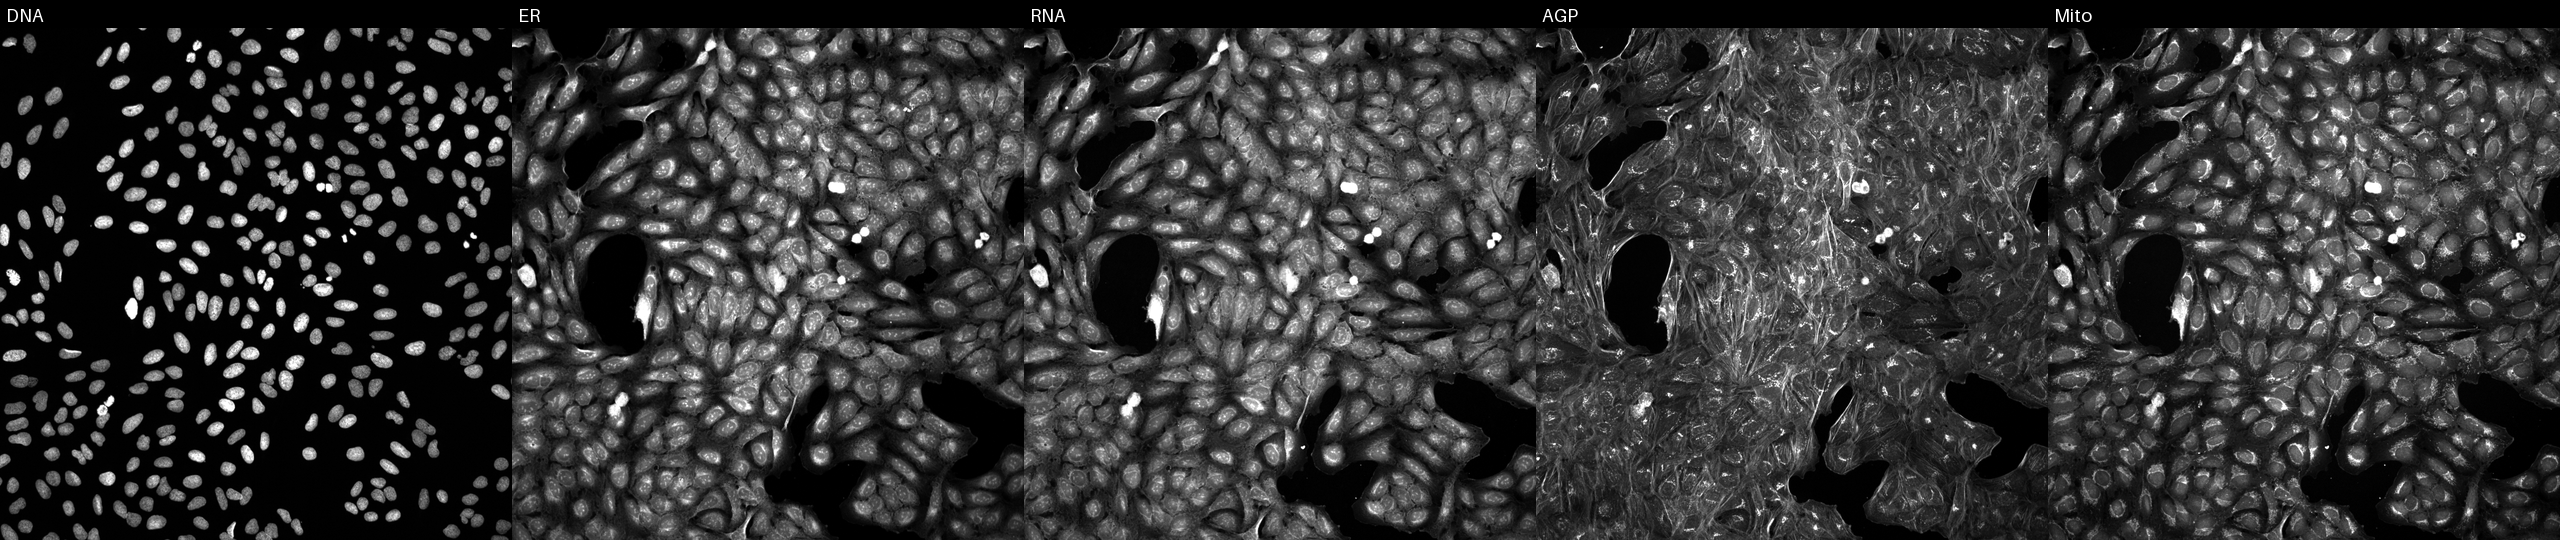
Five-channel Cell Painting image of U2OS cells perturbed with a small-molecule compound. The five panels, left to right, show DNA, ER, RNA, AGP, and Mito.